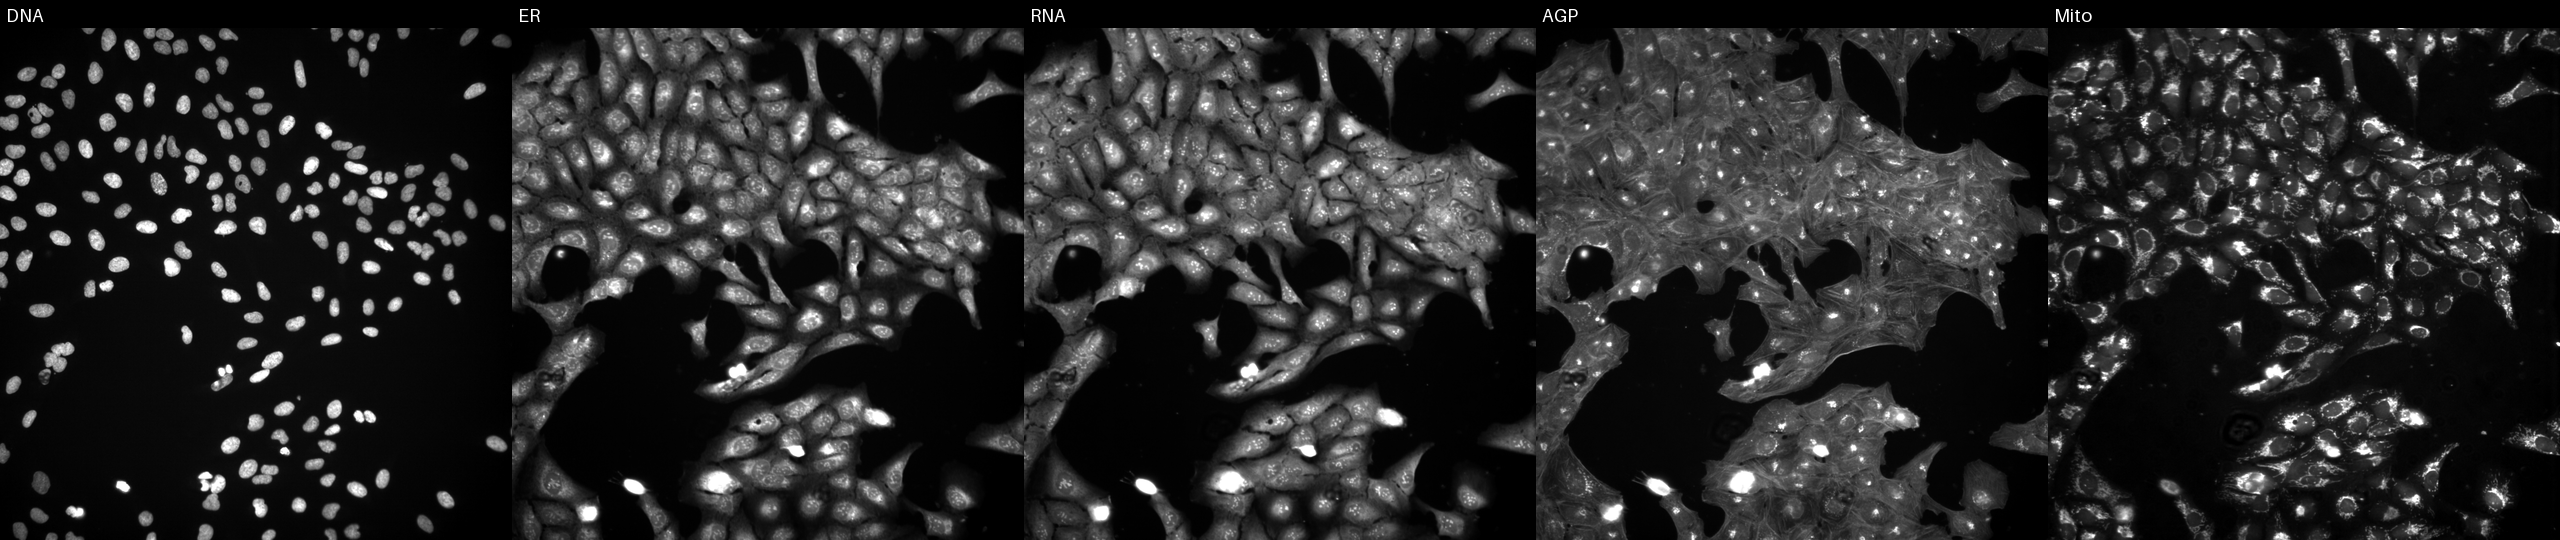
High-content fluorescence microscopy (Cell Painting). Cell line: U2OS. Perturbation: treated with a small-molecule compound (InChIKey XOSOPCZEAHTCAG-UHFFFAOYSA-N). From left to right: DNA, ER, RNA, AGP, and Mito.